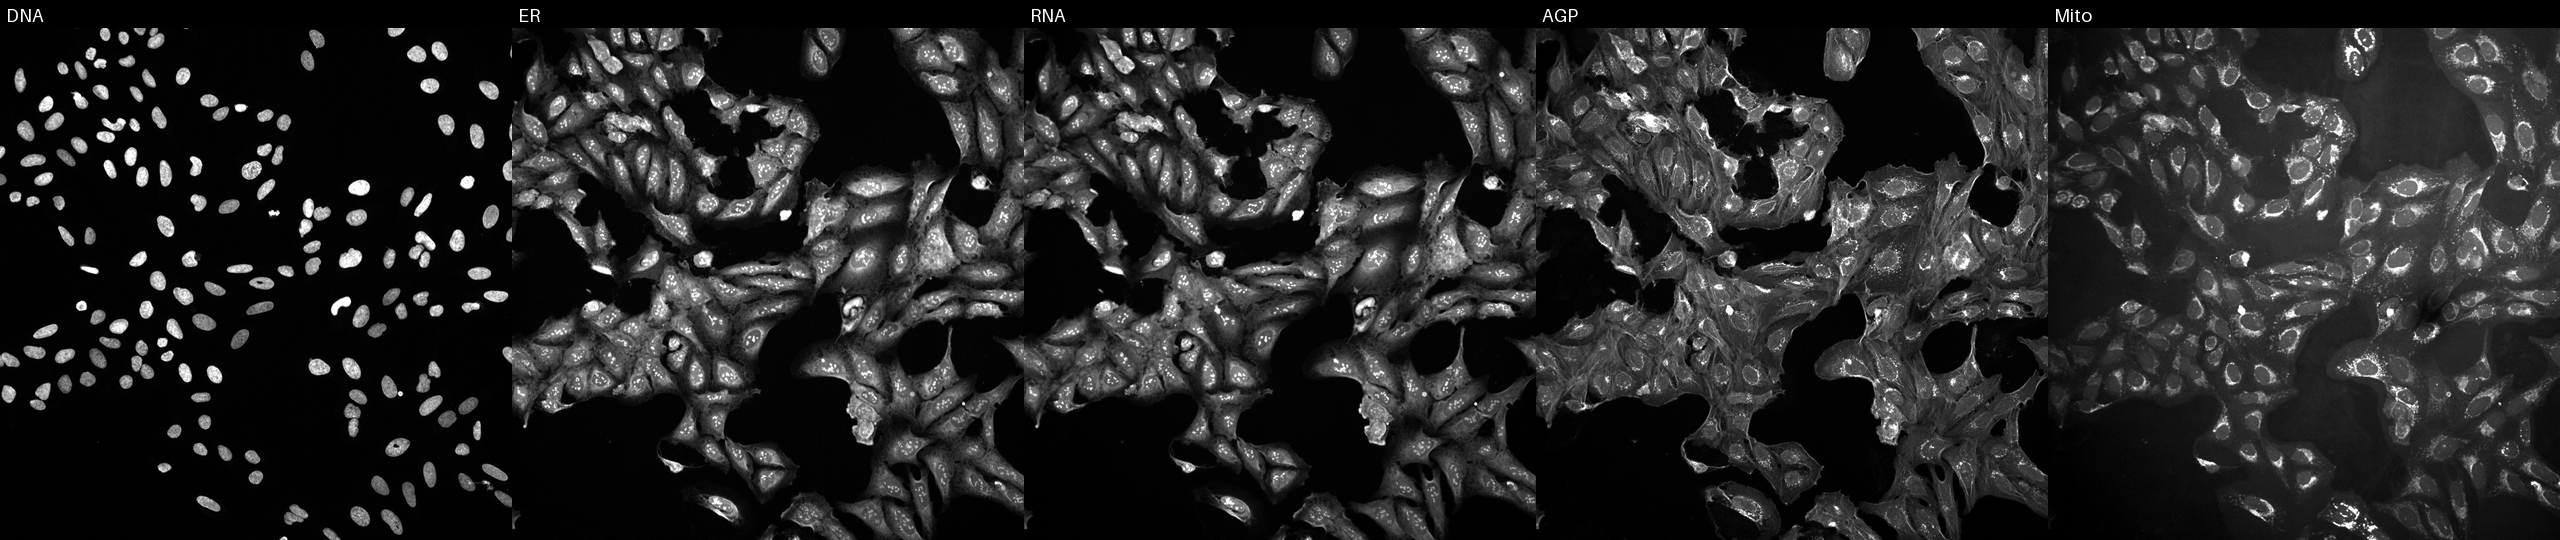
JUMP Cell Painting — COMPOUND plate. U2OS cells treated with DMSO vehicle only (negative control) (JUMP id JCP2022_033924). The five panels, left to right, show Hoechst 33342, concanavalin A, SYTO 14, phalloidin and WGA, MitoTracker.